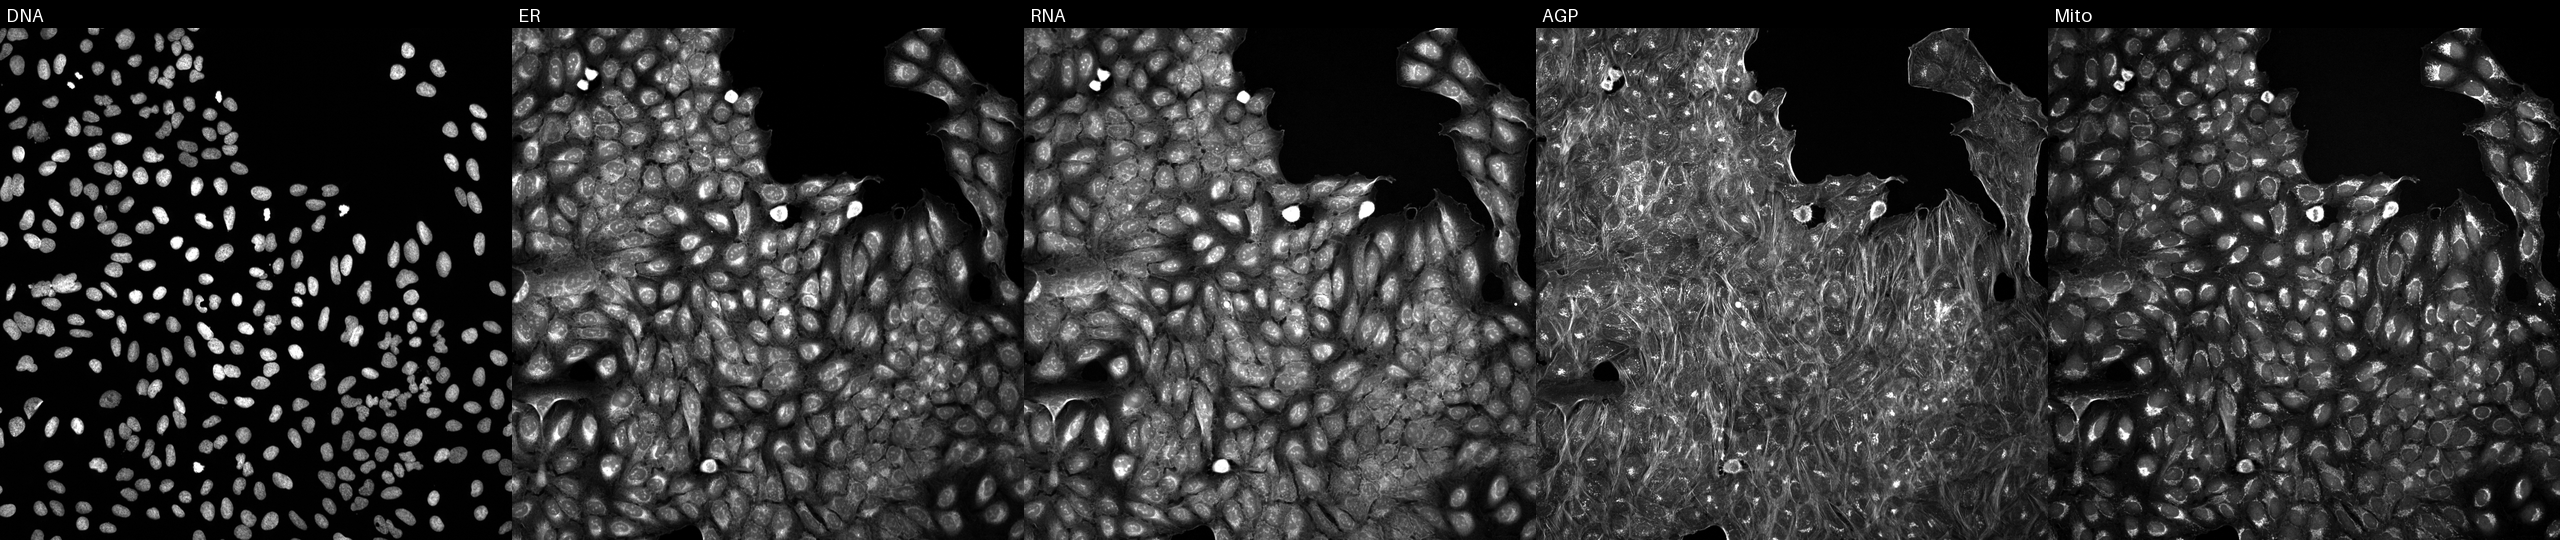
High-content fluorescence microscopy (Cell Painting). Cell line: U2OS. Perturbation: treated with a small-molecule compound (InChIKey SQMWSBKSHWARHU-UHFFFAOYSA-N) [SMILES: OCC1OC(n2cnc3c(=NC4CCCC4)[nH]cnc32)C(O)C1O] (JUMP id JCP2022_084963). Channels (left→right): Hoechst 33342, concanavalin A, SYTO 14, phalloidin and WGA, MitoTracker.